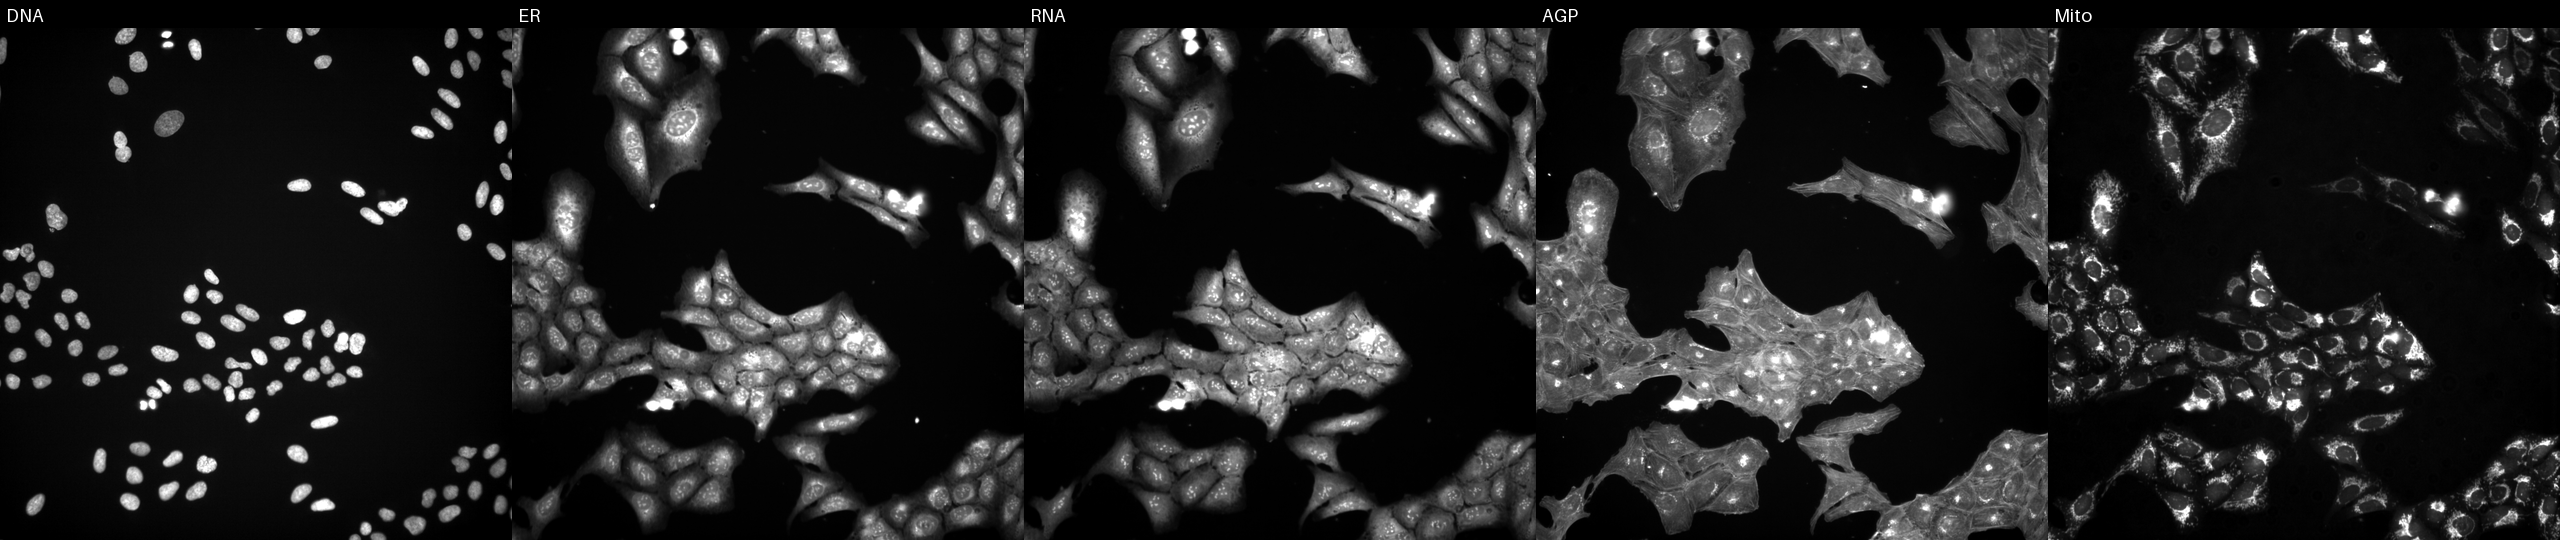
JUMP Cell Painting — TARGET2 plate. U2OS cells exposed to DMSO alone as a negative control (JUMP id JCP2022_033924). From left to right: DNA, ER, RNA, AGP, and Mito. Source 3, plate JCPQC051, well F14.